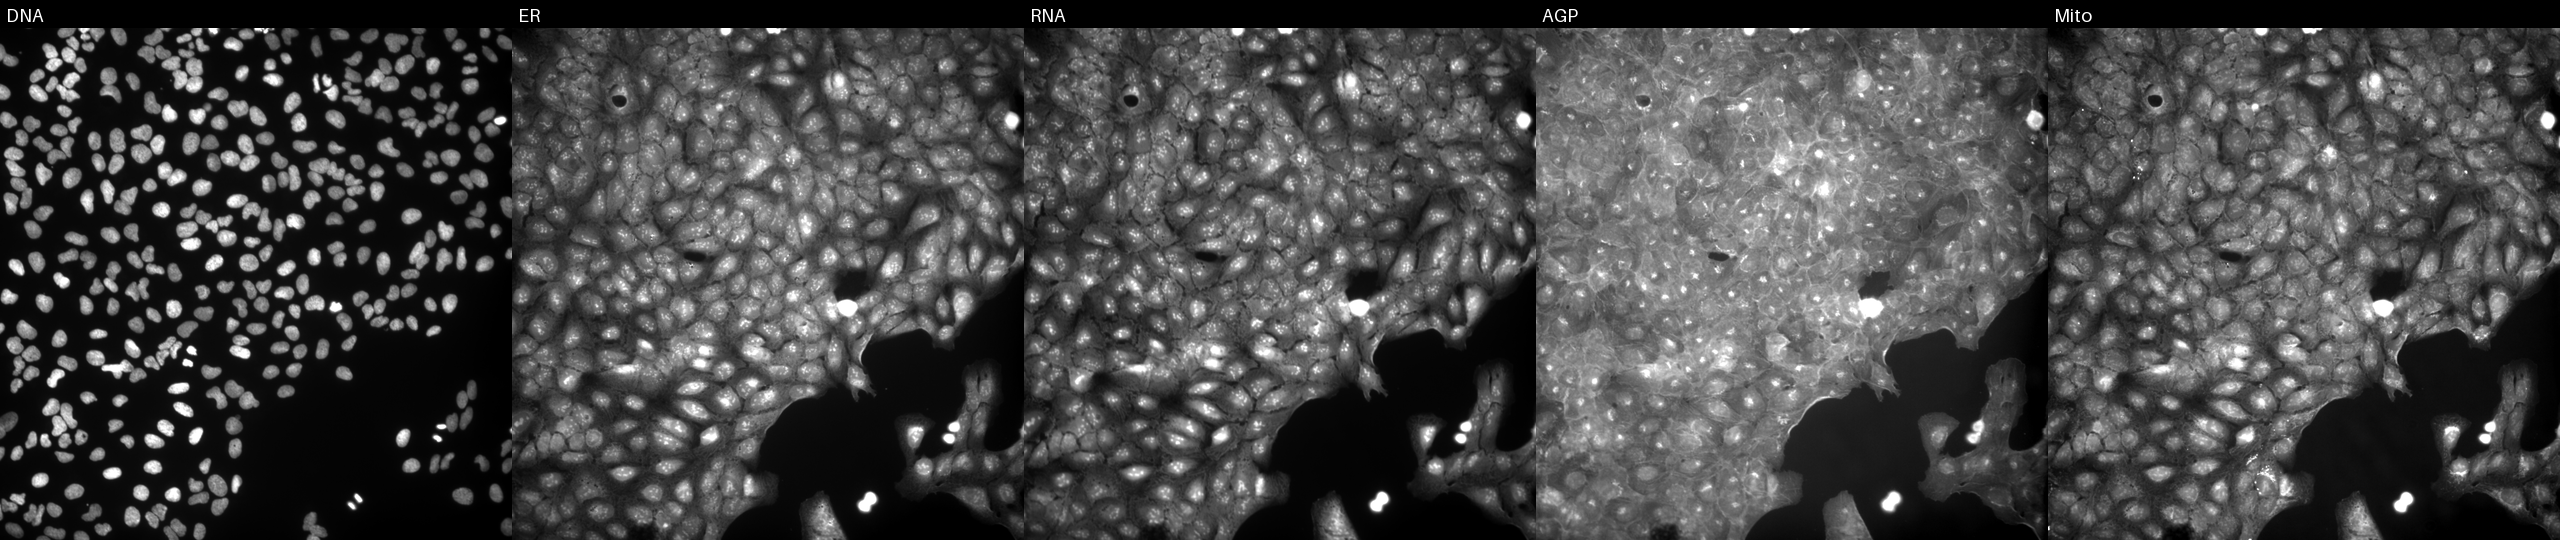
JUMP Cell Painting — COMPOUND plate. U2OS cells treated with a small-molecule compound (JUMP id JCP2022_035553). Channels (left→right): DNA, ER, RNA, AGP, and Mito.